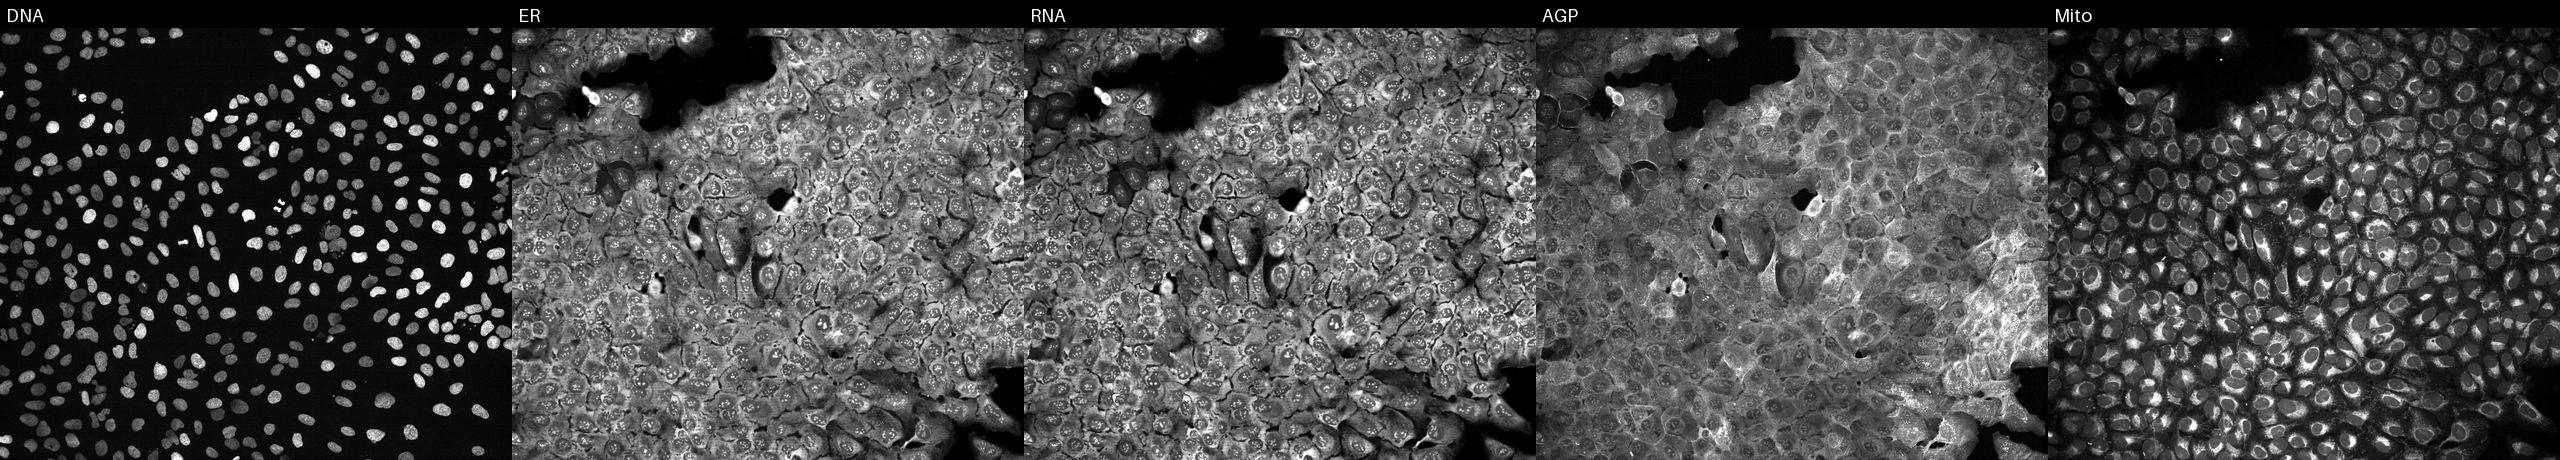
This image strip shows the five Cell Painting channels for a single field of U2OS cells with ESM1 knocked out by CRISPR. The five panels, left to right, show DNA, ER, RNA, AGP, and Mito. Source 13, plate CP-CC9-R2-01, well I12.